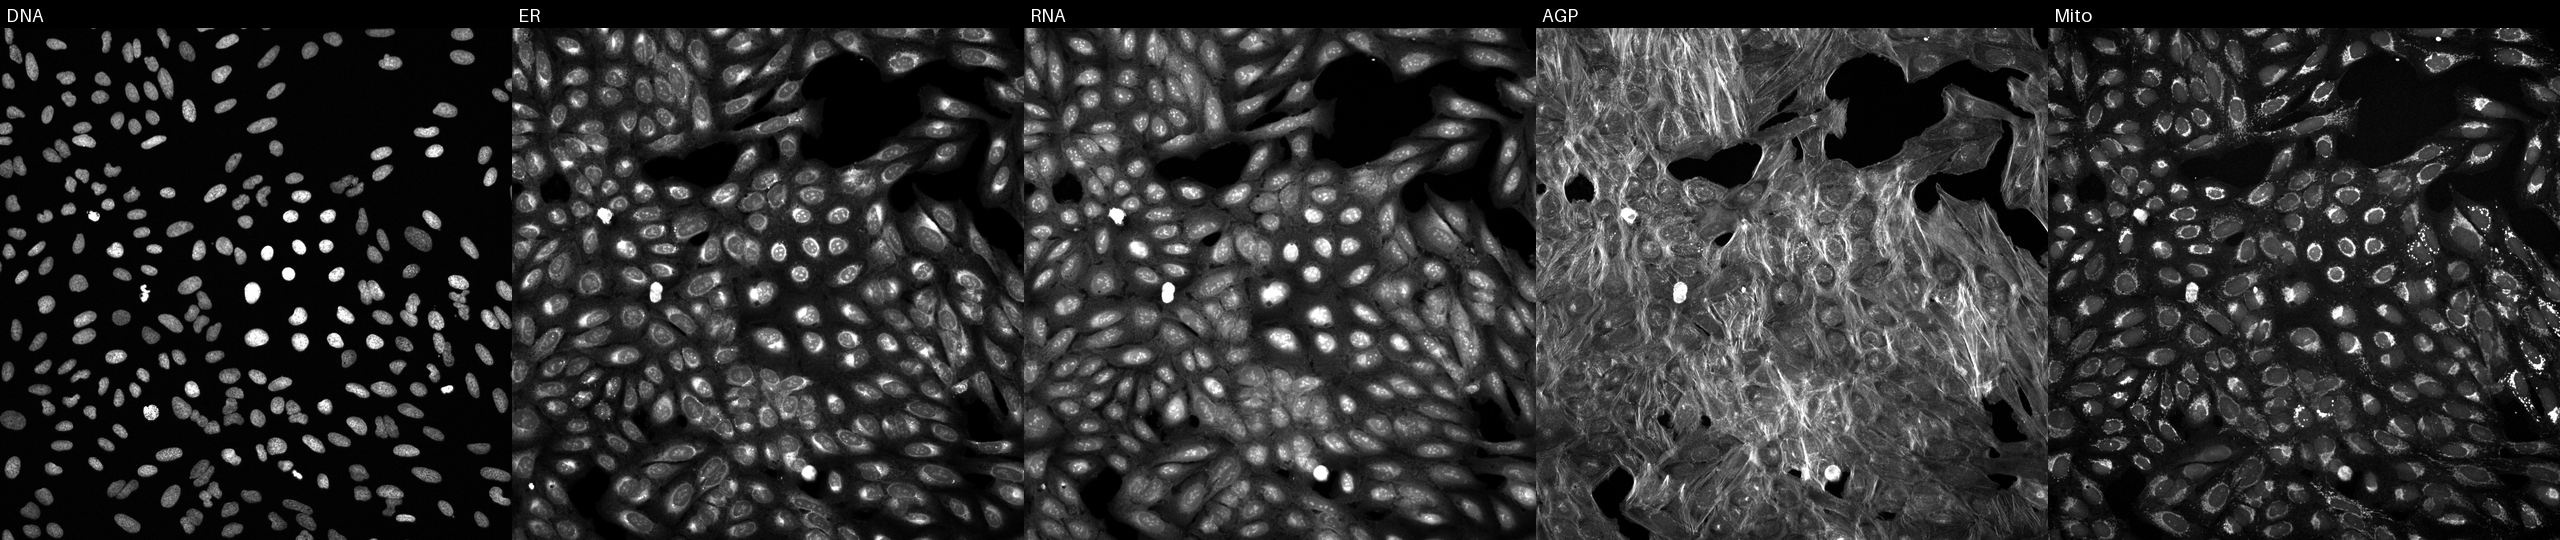
U2OS cells, Cell Painting assay, exposed to a small-molecule compound (InChIKey CKTSBUTUHBMZGZ-UHFFFAOYSA-N) (JUMP id JCP2022_011759). Channels (left→right): DNA, ER, RNA, AGP, and Mito. Each panel is percentile-stretched 16-bit fluorescence.